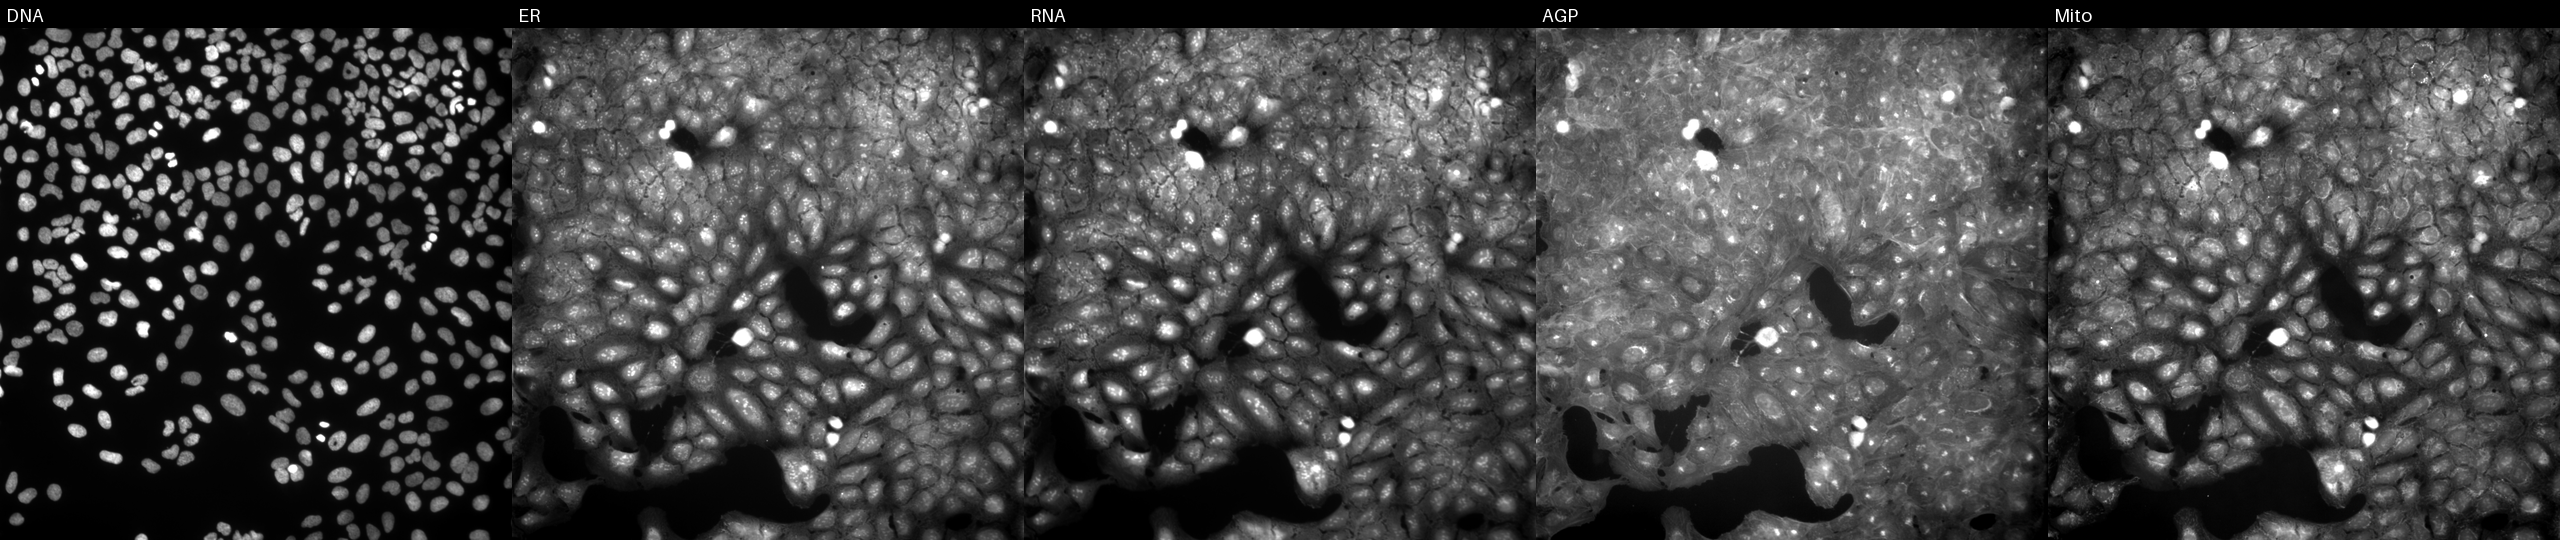
This image strip shows the five Cell Painting channels for a single field of U2OS cells exposed to DMSO alone as a negative control (JUMP id JCP2022_033924). Panels show, left to right, Hoechst 33342, concanavalin A, SYTO 14, phalloidin and WGA, MitoTracker.